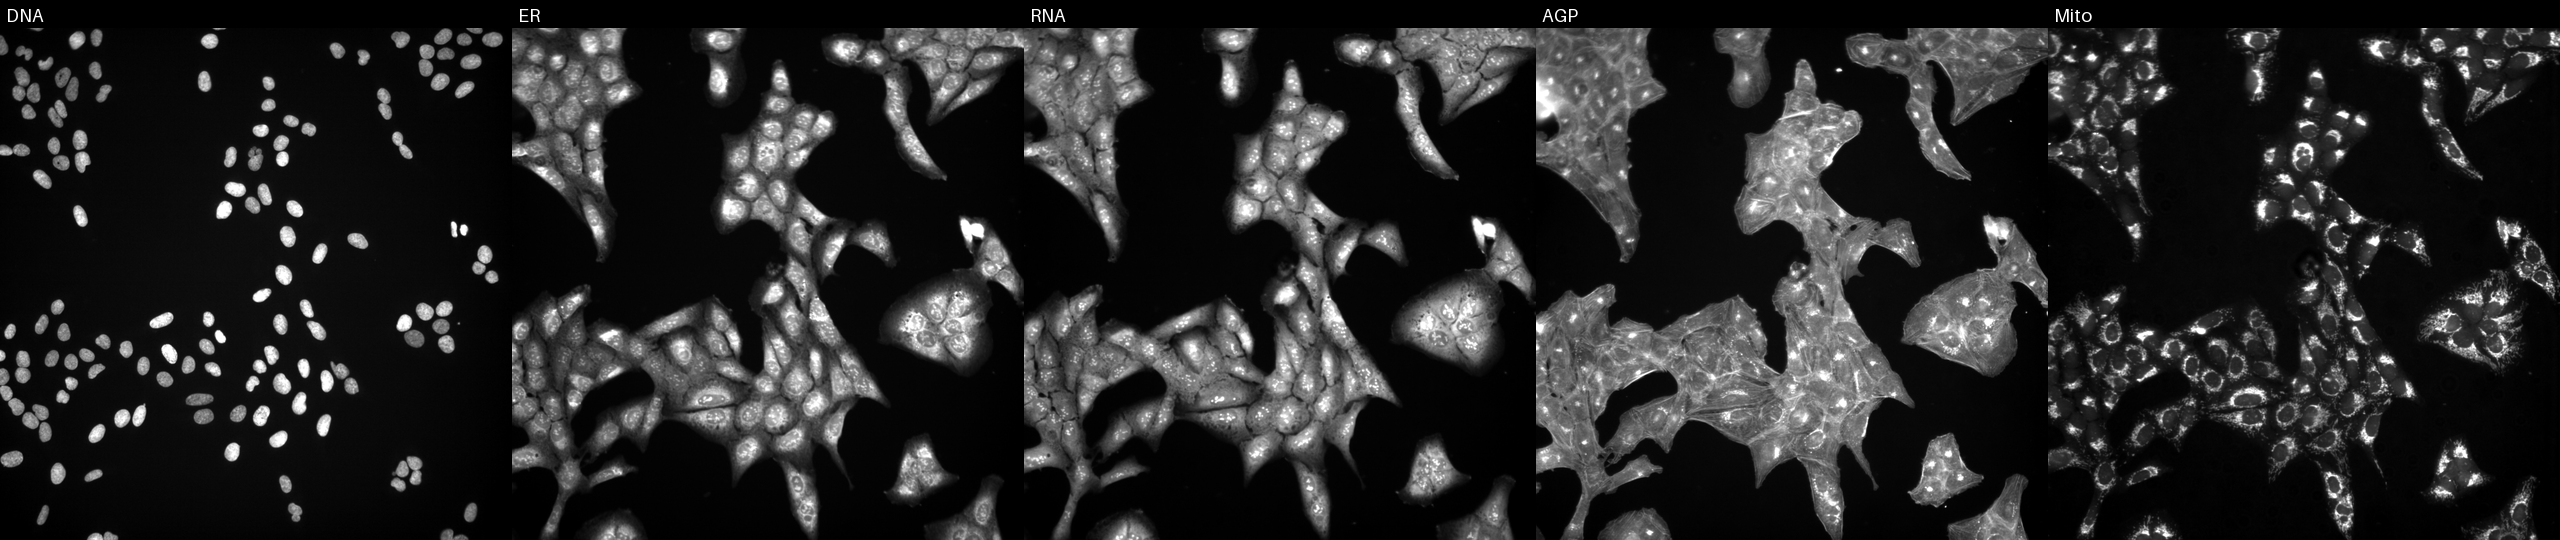
U2OS cells, Cell Painting assay, treated with a small-molecule compound (JUMP id JCP2022_089383). From left to right: DNA, ER, RNA, AGP, and Mito. Each panel is percentile-stretched 16-bit fluorescence. Source 3, plate JCPQC051, well G07.